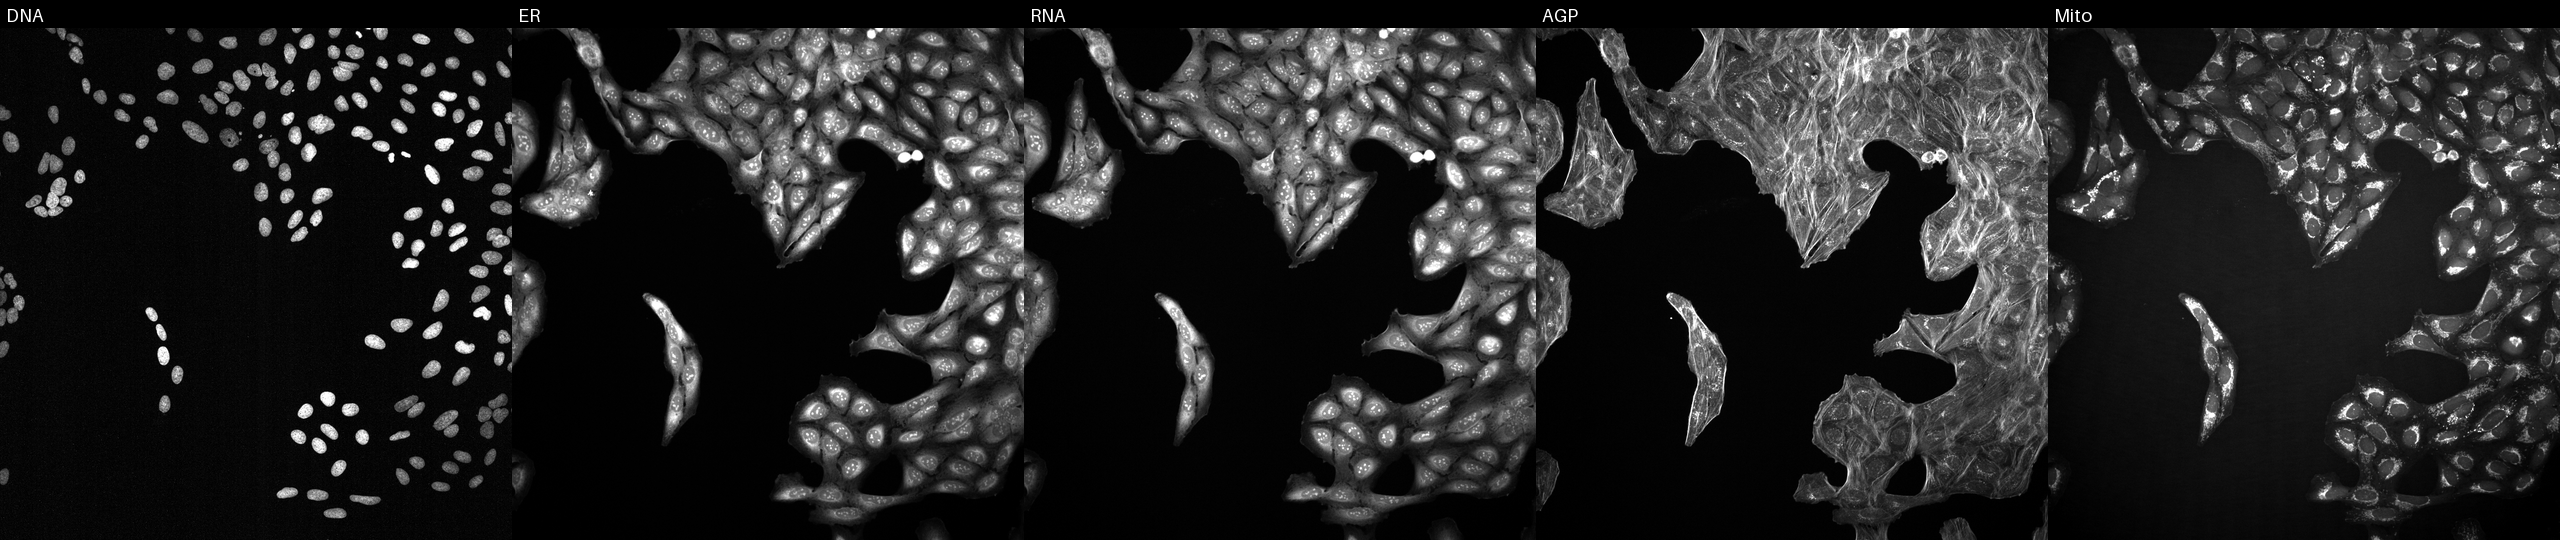
Panels show, left to right, DNA (nuclei); ER (endoplasmic reticulum); RNA (nucleoli and cytoplasmic RNA); AGP (actin cytoskeleton, Golgi, and plasma membrane); Mito (mitochondria). U2OS osteosarcoma cells treated with a small-molecule compound (InChIKey RATZLMXRALDSJW-UHFFFAOYSA-N) [SMILES: CCC1(C2=NCCN2)Cc2ccccc2O1]. Cell Painting assay, JUMP-CP dataset.